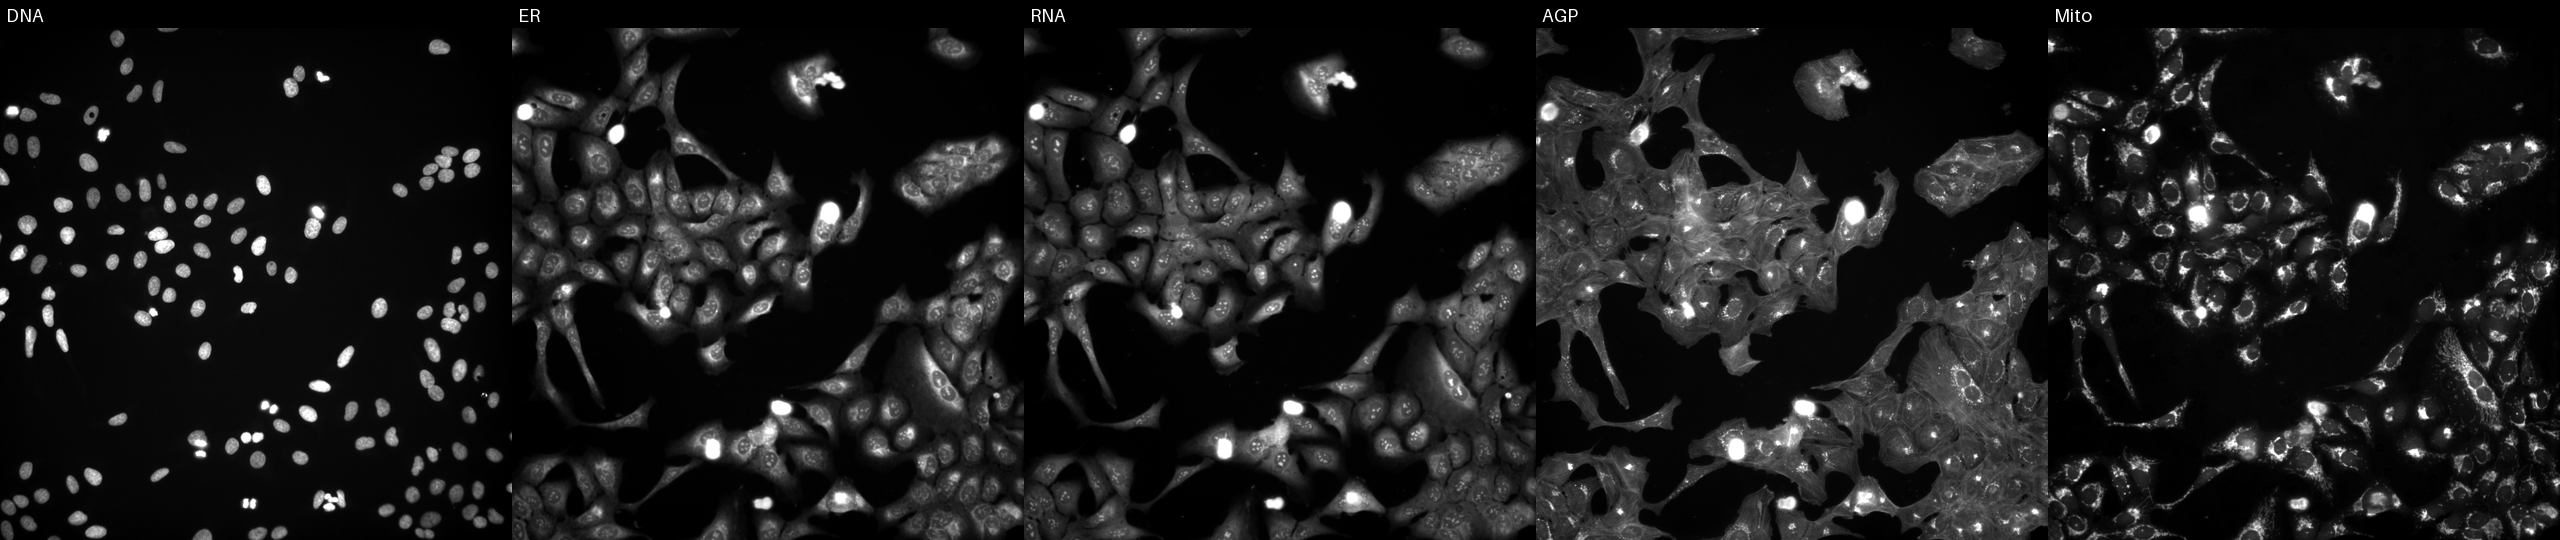
Five-channel Cell Painting image of U2OS cells perturbed with a small-molecule compound (InChIKey JKBUWWDIIROVRV-UHFFFAOYSA-N) [SMILES: O=C(COc1ccc2ccccc2c1)N1CCN(c2ccccc2O)CC1]. Channels (left→right): Hoechst 33342, concanavalin A, SYTO 14, phalloidin and WGA, MitoTracker.